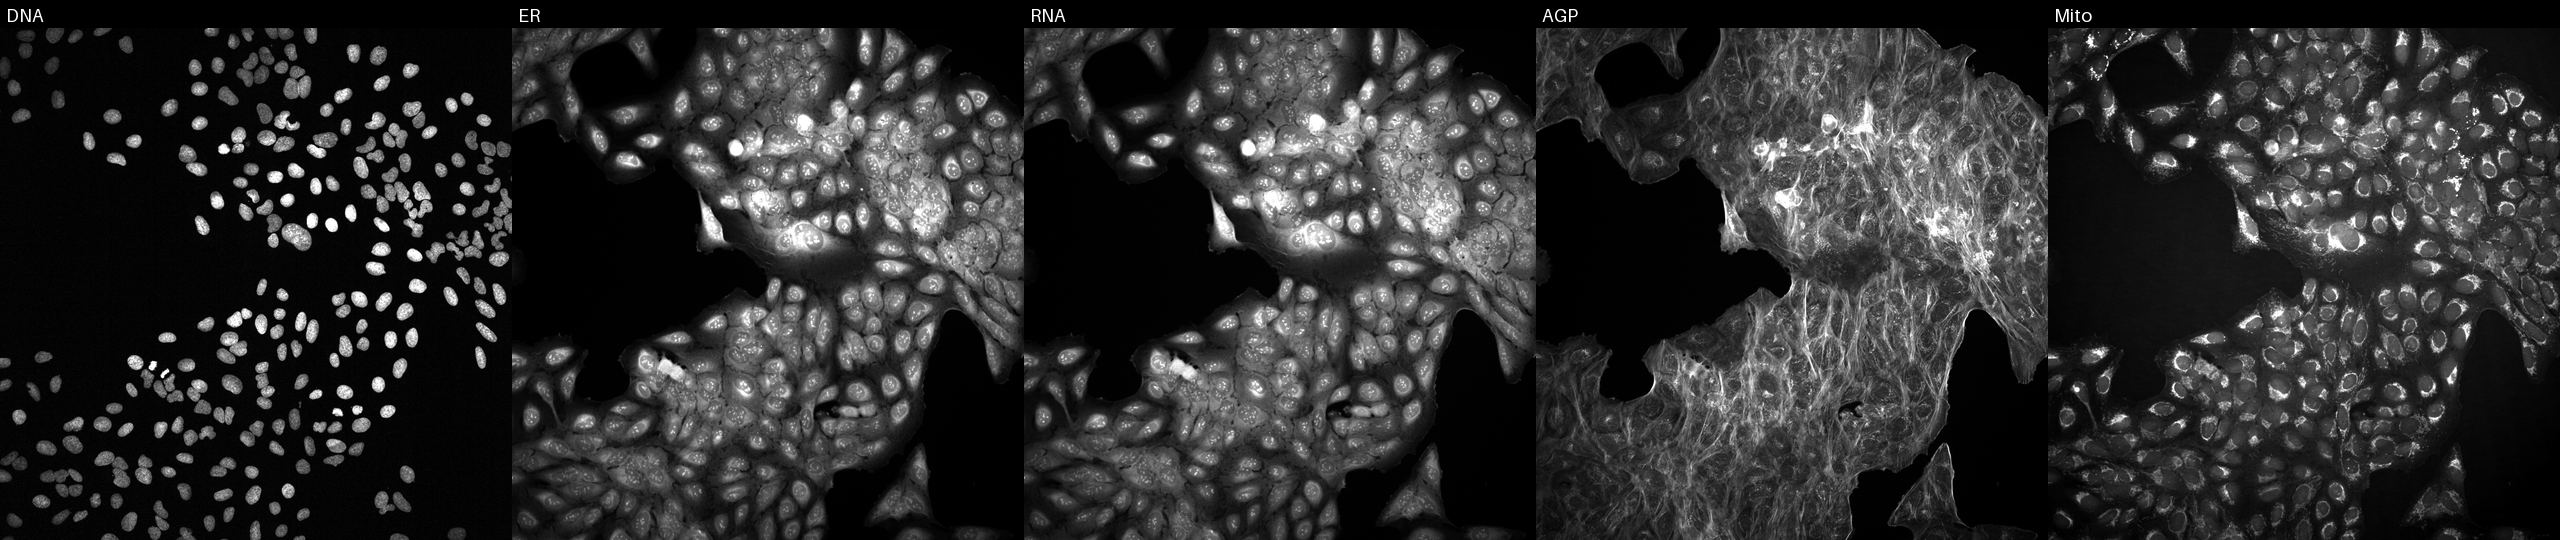
JUMP Cell Painting — COMPOUND plate. U2OS cells with an unidentified perturbation (not annotated in JUMP metadata). From left to right: DNA, ER, RNA, AGP, and Mito.